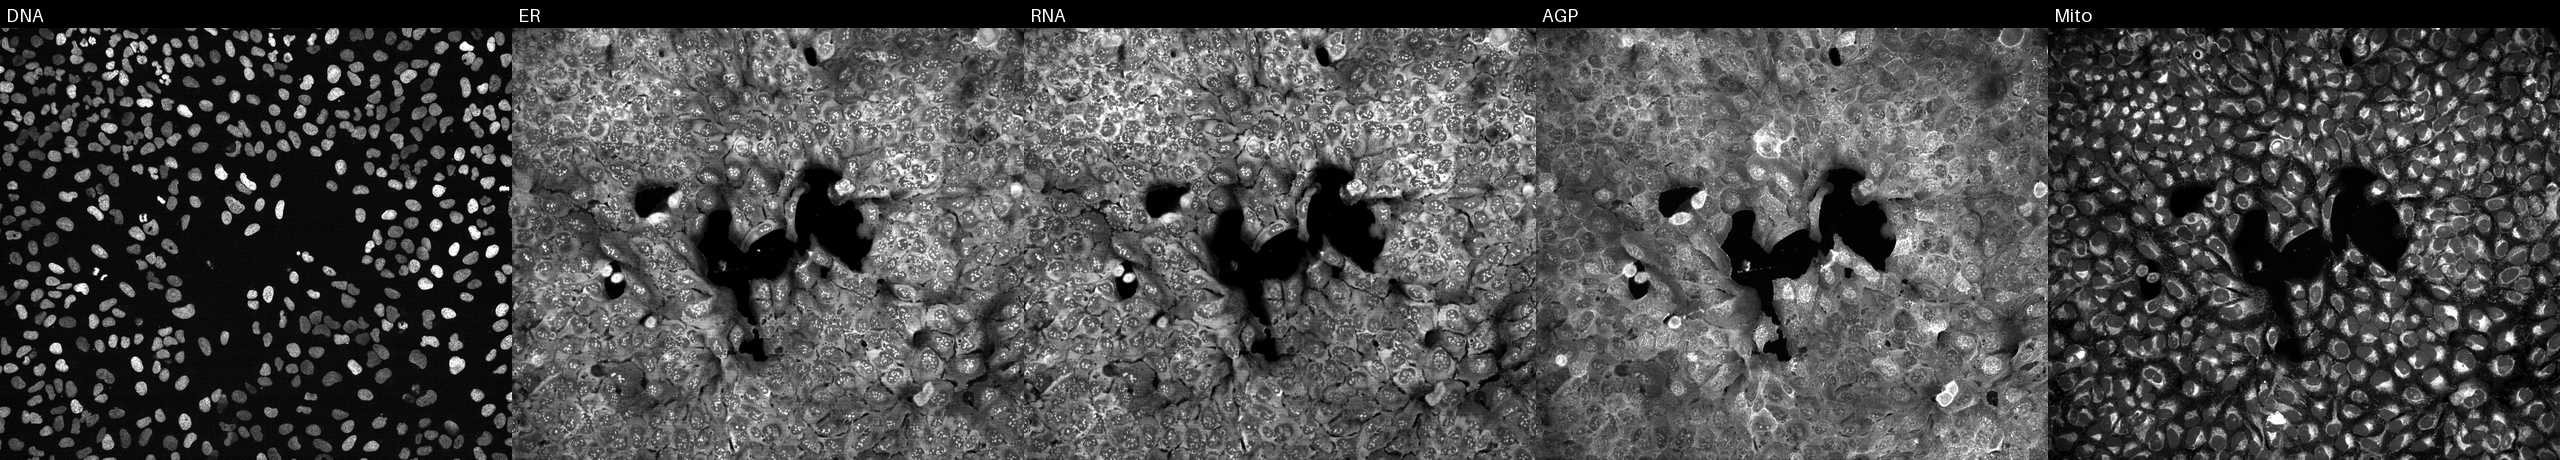
JUMP Cell Painting — CRISPR plate. U2OS cells CRISPR-edited to disrupt UROS. Panels show, left to right, Hoechst 33342, concanavalin A, SYTO 14, phalloidin and WGA, MitoTracker. Source 13, plate CP-CC9-R4-04, well K10.